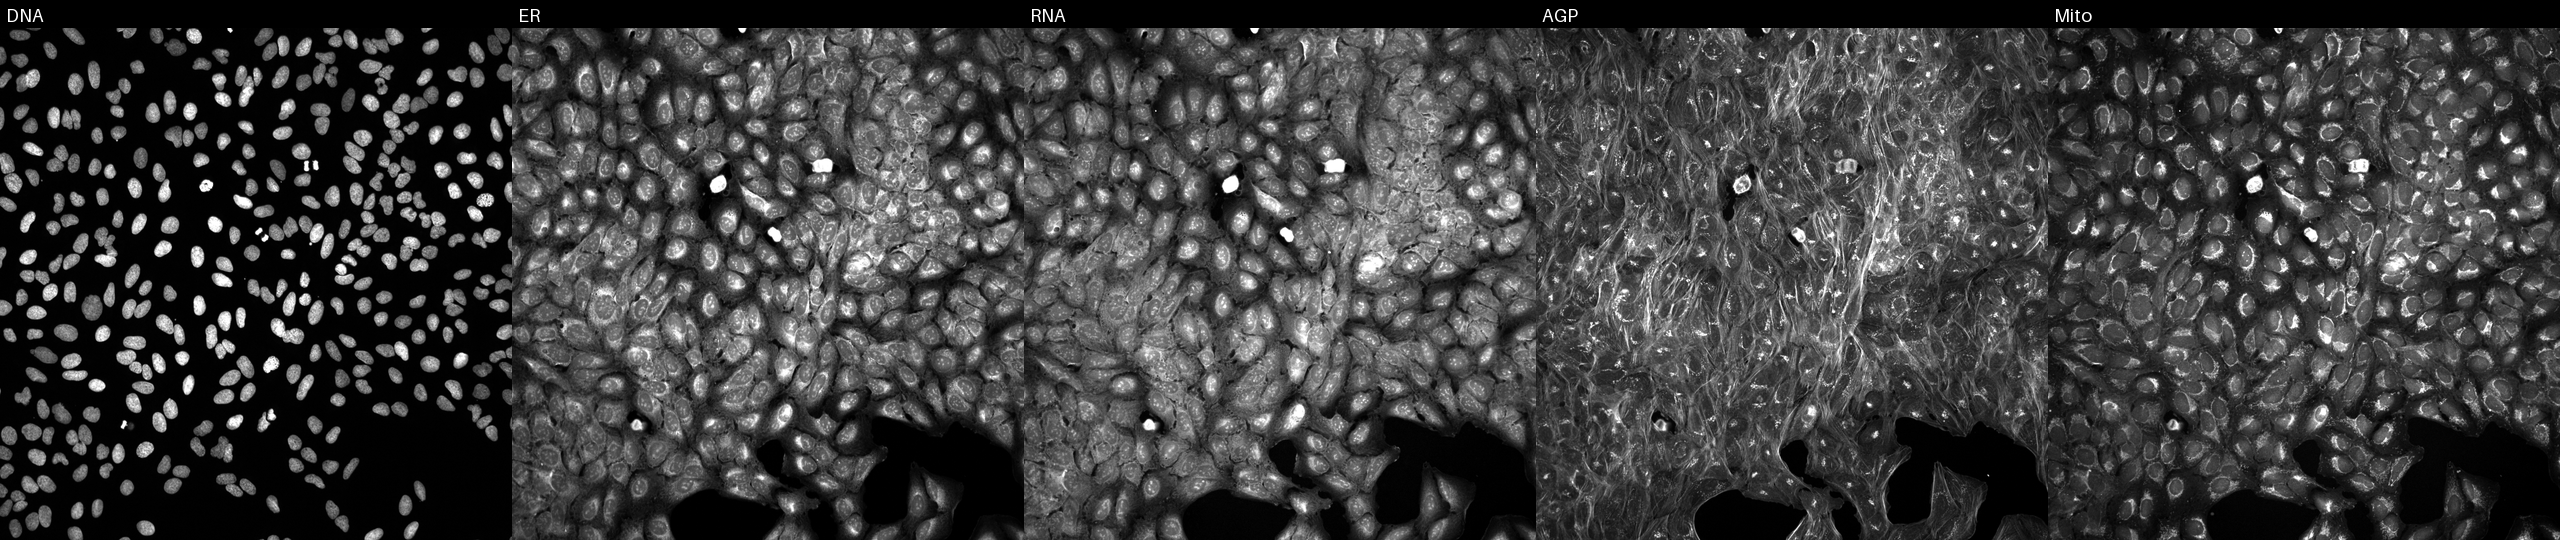
Five-channel Cell Painting image of U2OS cells treated with DMSO vehicle only (negative control). Channels (left→right): Hoechst 33342, concanavalin A, SYTO 14, phalloidin and WGA, MitoTracker.